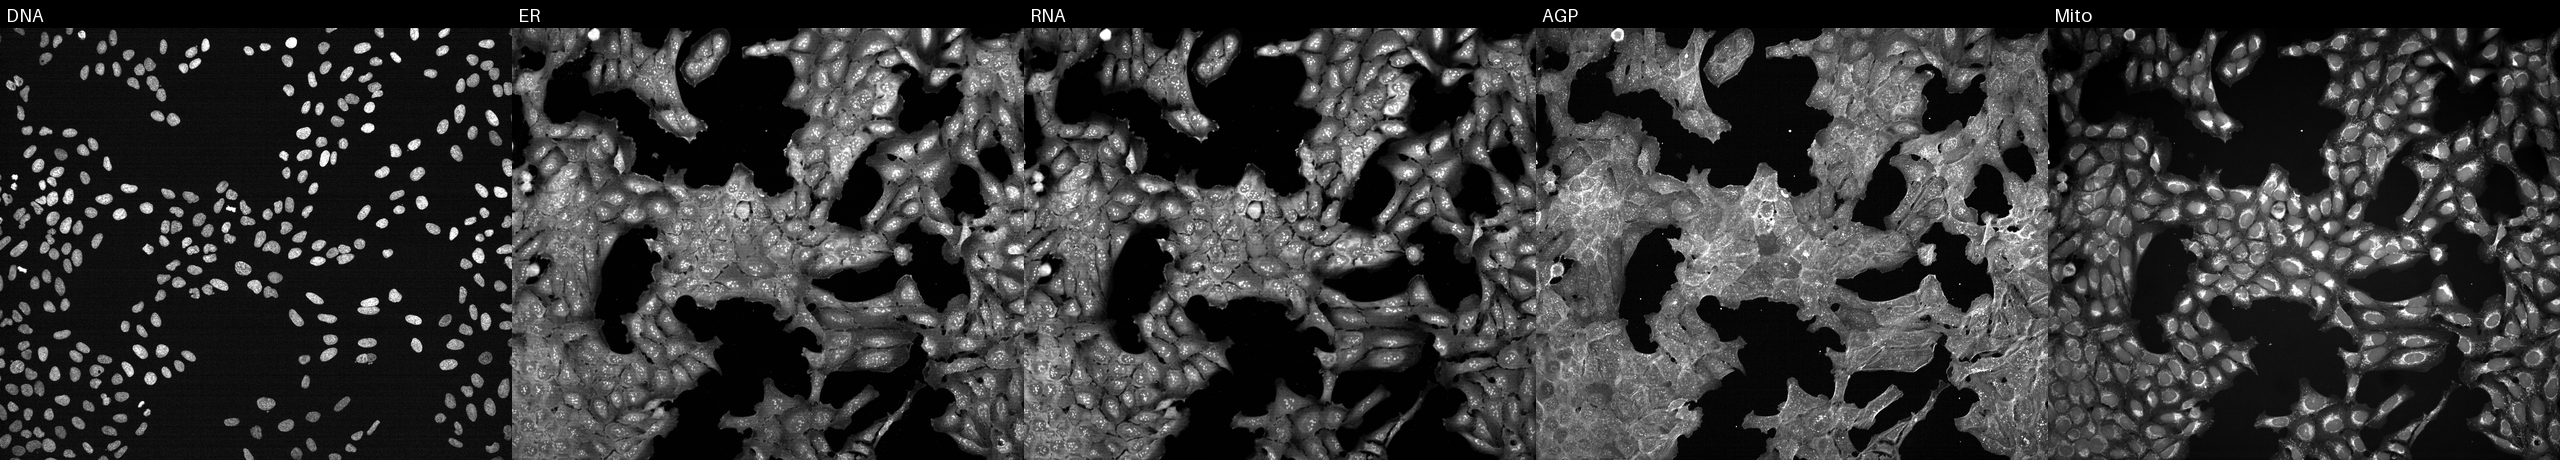
JUMP Cell Painting — TARGET2 plate. U2OS cells treated with a small-molecule compound (InChIKey PDMUGYOXRHVNMO-UHFFFAOYSA-N) (JUMP id JCP2022_067886). The five panels, left to right, show DNA (nuclei); ER (endoplasmic reticulum); RNA (nucleoli and cytoplasmic RNA); AGP (actin cytoskeleton, Golgi, and plasma membrane); Mito (mitochondria).